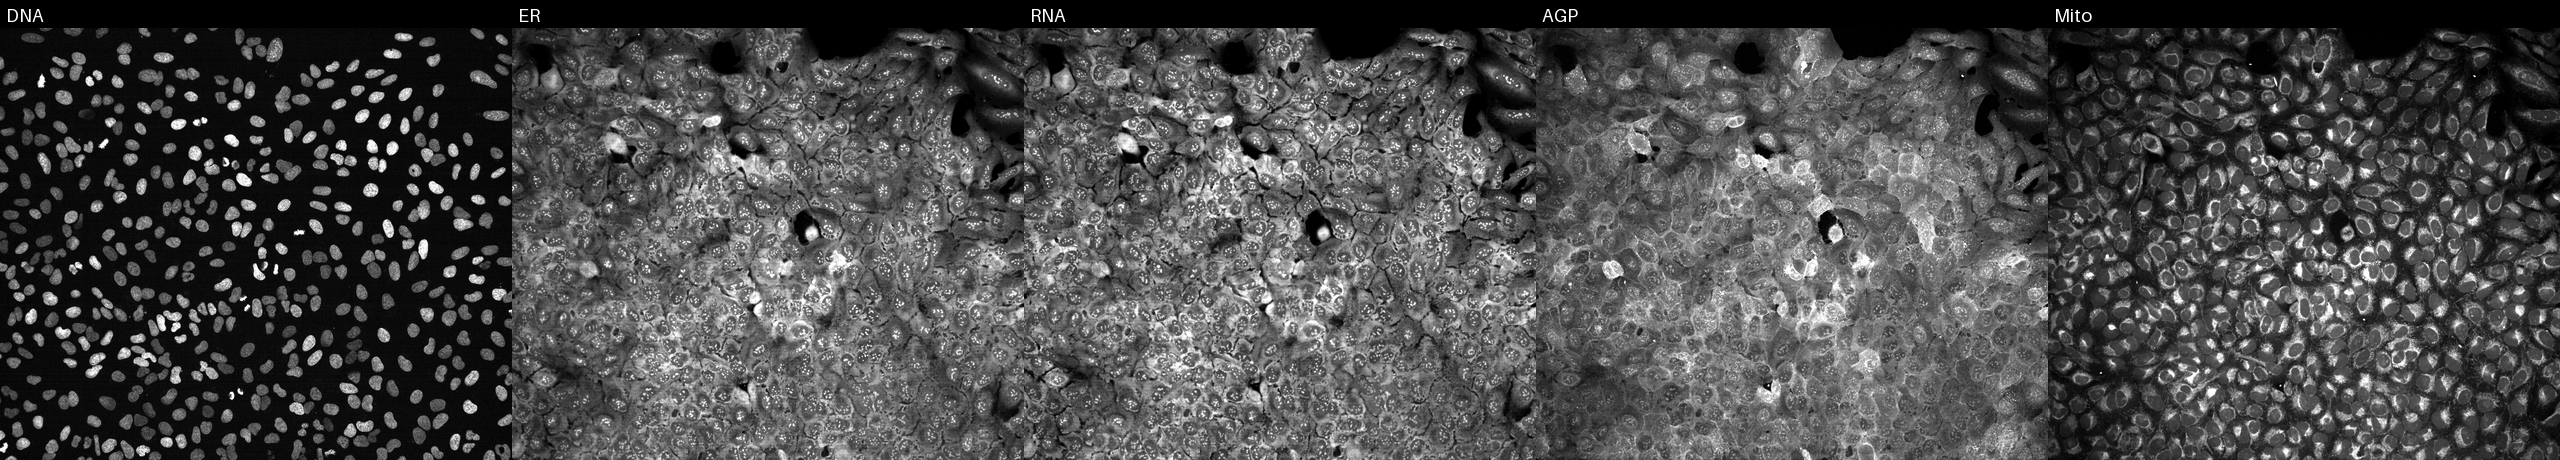
Five-channel Cell Painting image of U2OS cells following CRISPR knockout of TALDO1. Channels (left→right): Hoechst 33342, concanavalin A, SYTO 14, phalloidin and WGA, MitoTracker.